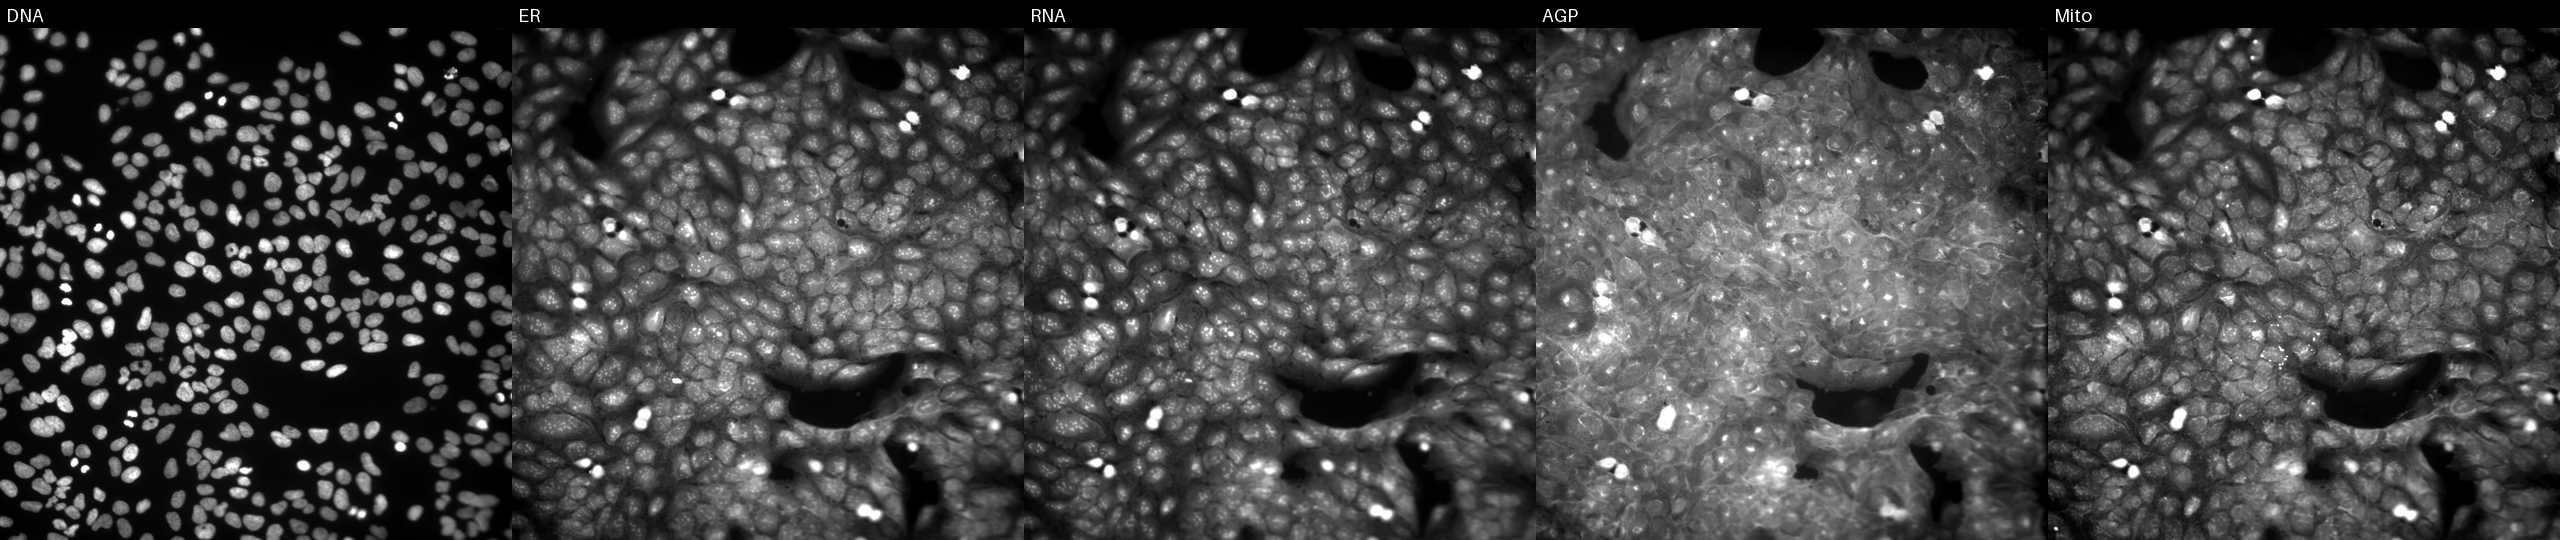
High-content fluorescence microscopy (Cell Painting). Cell line: U2OS. Perturbation: treated with a small-molecule compound. Channels (left→right): DNA, ER, RNA, AGP, and Mito.